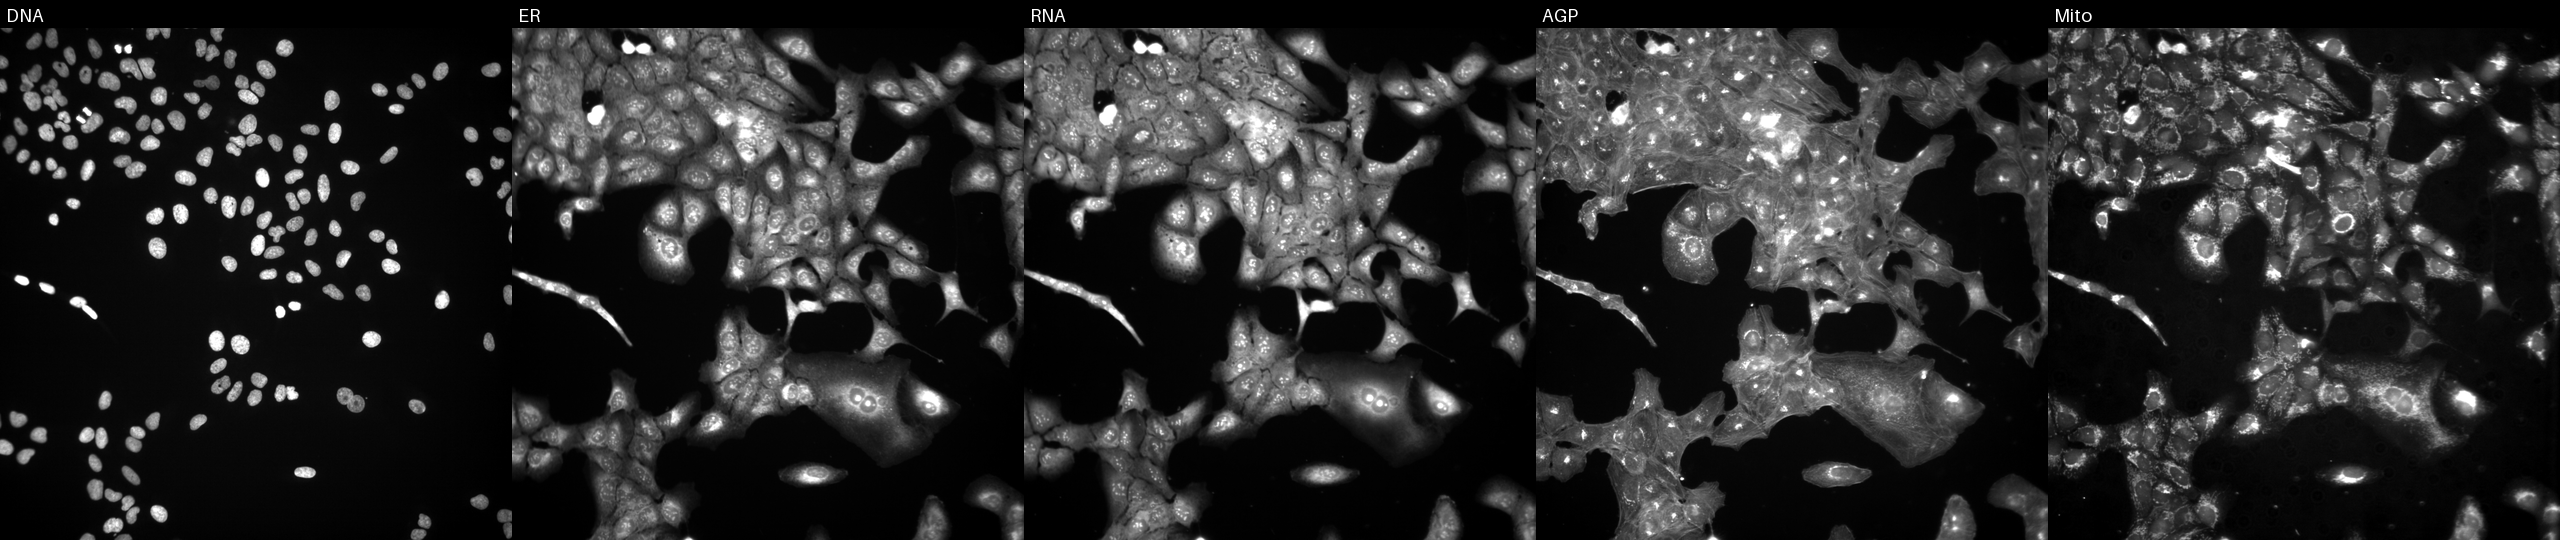
U2OS cells, Cell Painting assay, treated with a small-molecule compound (InChIKey MDKAFDIKYQMOMF-UHFFFAOYSA-N) (JUMP id JCP2022_053409). From left to right: DNA (nuclei); ER (endoplasmic reticulum); RNA (nucleoli and cytoplasmic RNA); AGP (actin cytoskeleton, Golgi, and plasma membrane); Mito (mitochondria). Each panel is percentile-stretched 16-bit fluorescence.